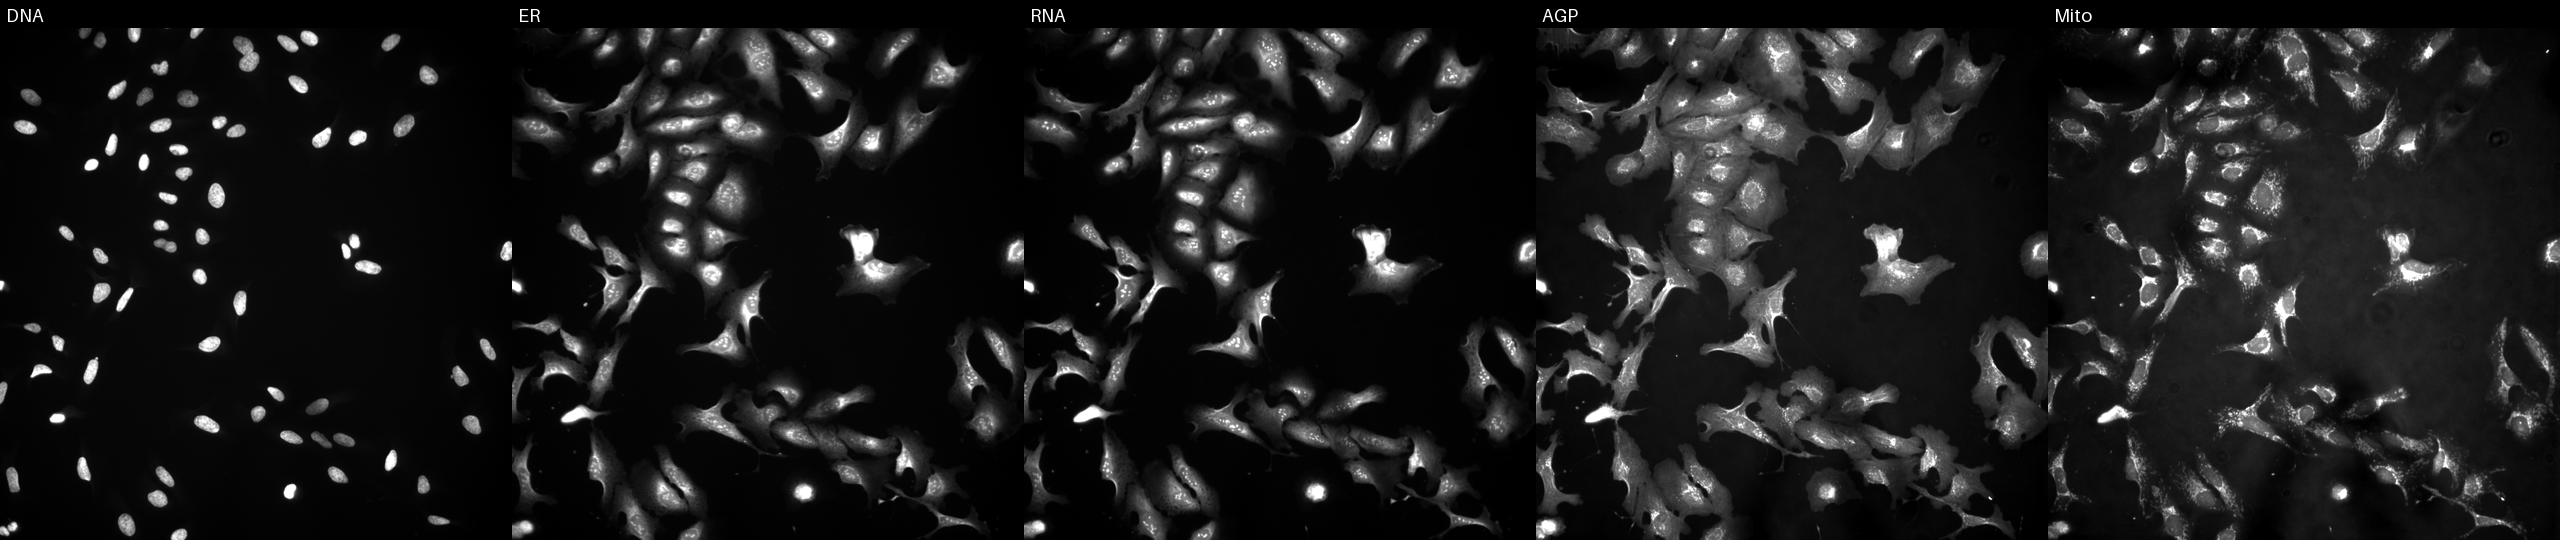
This image strip shows the five Cell Painting channels for a single field of U2OS cells overexpressing WDR49 via ORF transduction. Channels (left→right): DNA, ER, RNA, AGP, and Mito.